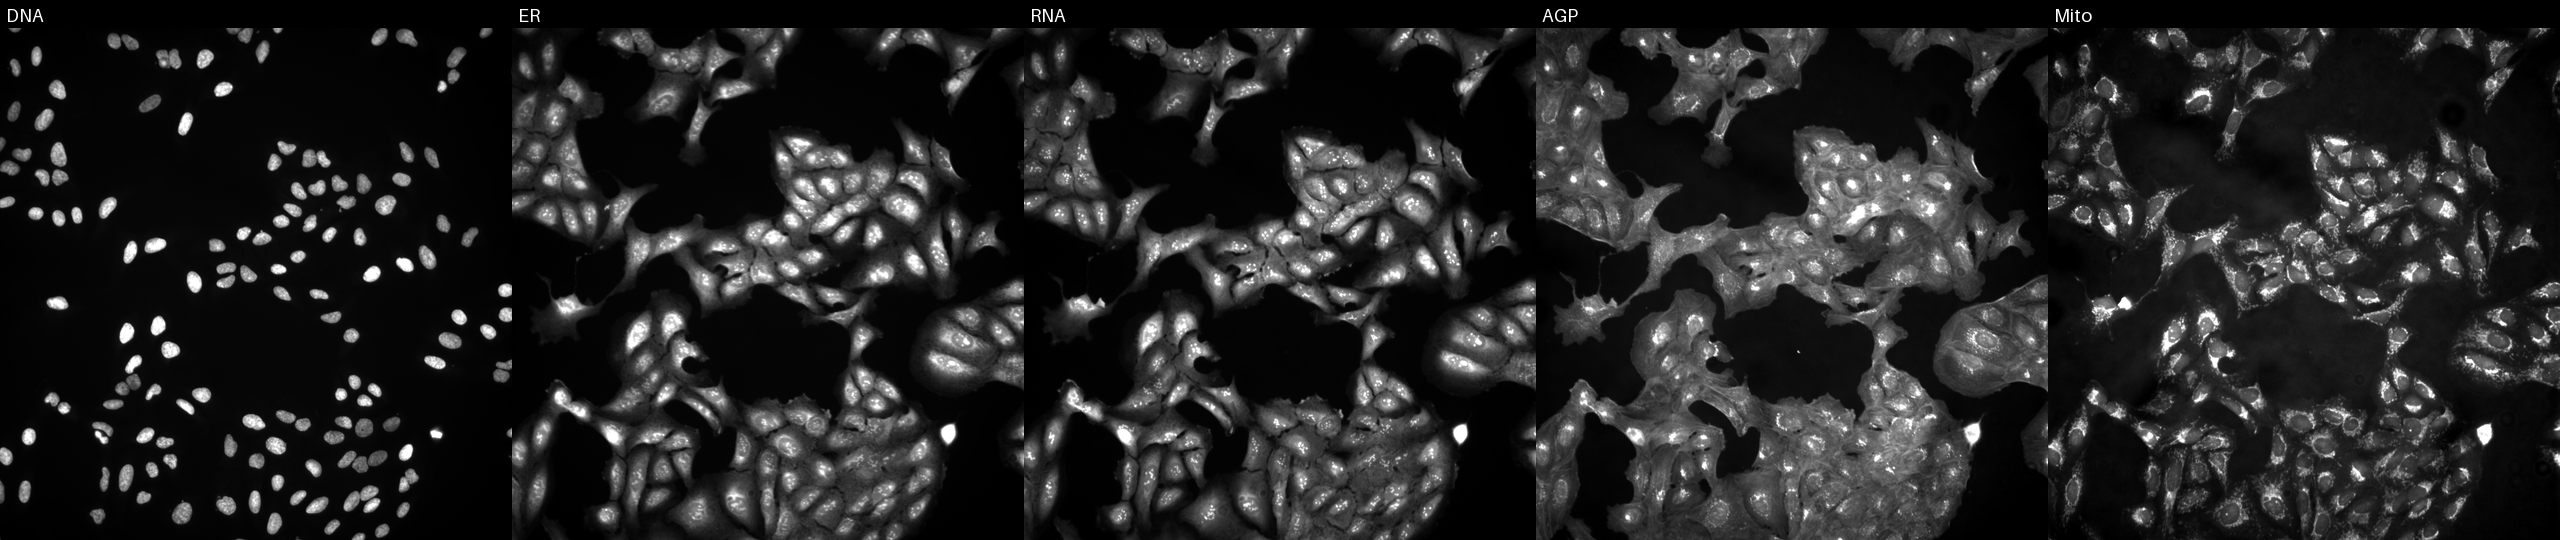
Five-channel Cell Painting image of U2OS cells untreated (empty-well control). From left to right: Hoechst 33342, concanavalin A, SYTO 14, phalloidin and WGA, MitoTracker. Source 4, plate BR00123946, well E07.